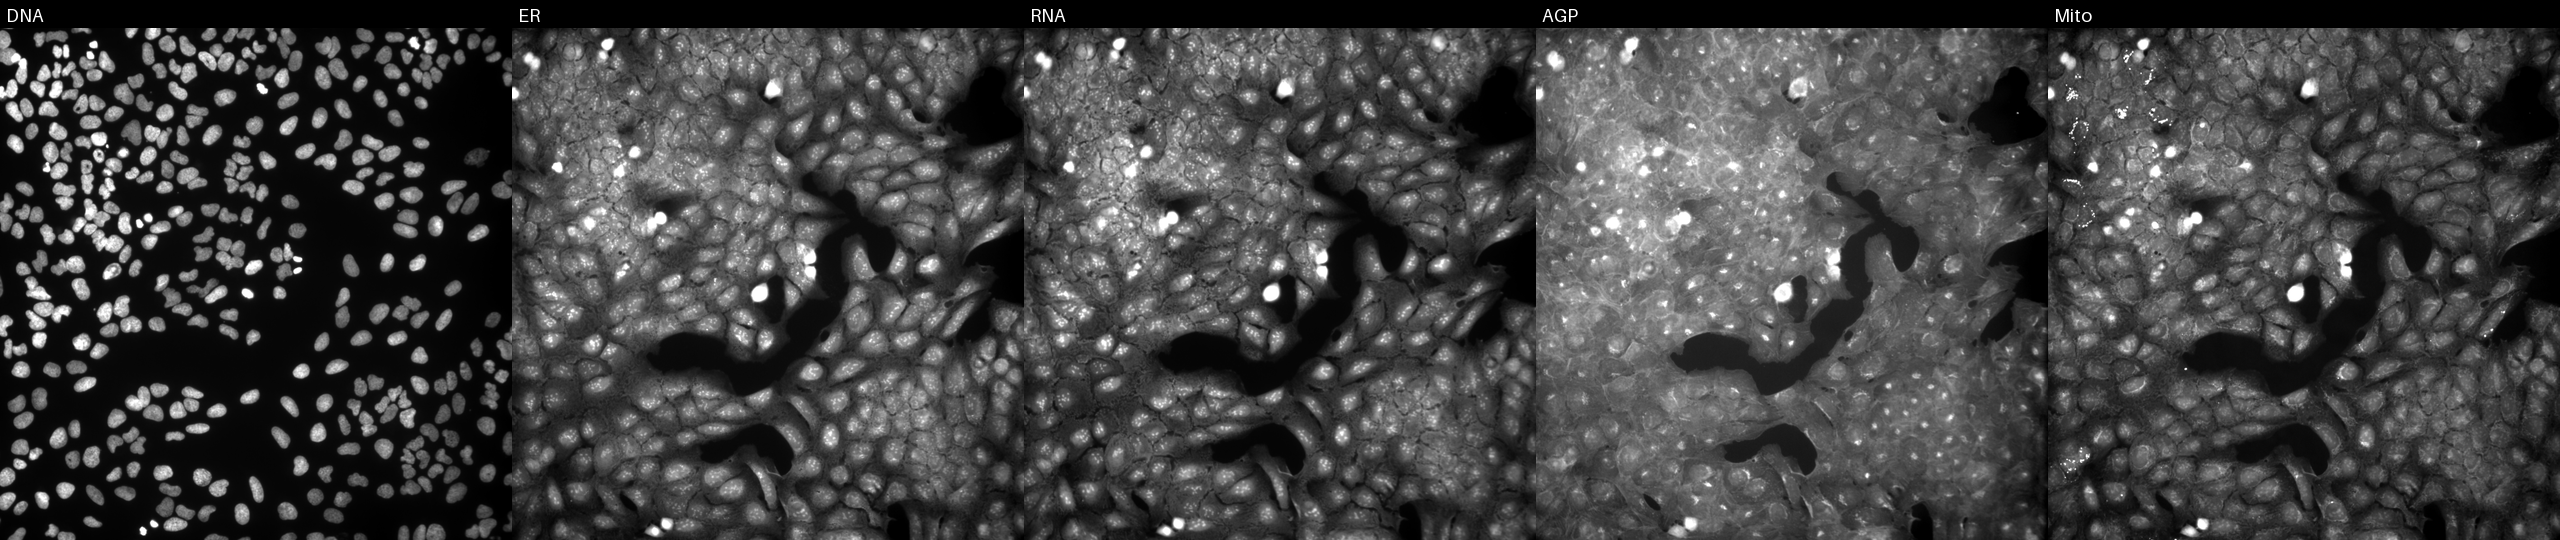
The five panels, left to right, show DNA (nuclei); ER (endoplasmic reticulum); RNA (nucleoli and cytoplasmic RNA); AGP (actin cytoskeleton, Golgi, and plasma membrane); Mito (mitochondria). U2OS osteosarcoma cells exposed to a small-molecule compound (InChIKey JDUOWTVWTCBWQB-UHFFFAOYSA-N) (JUMP id JCP2022_039110). Cell Painting assay, JUMP-CP dataset.